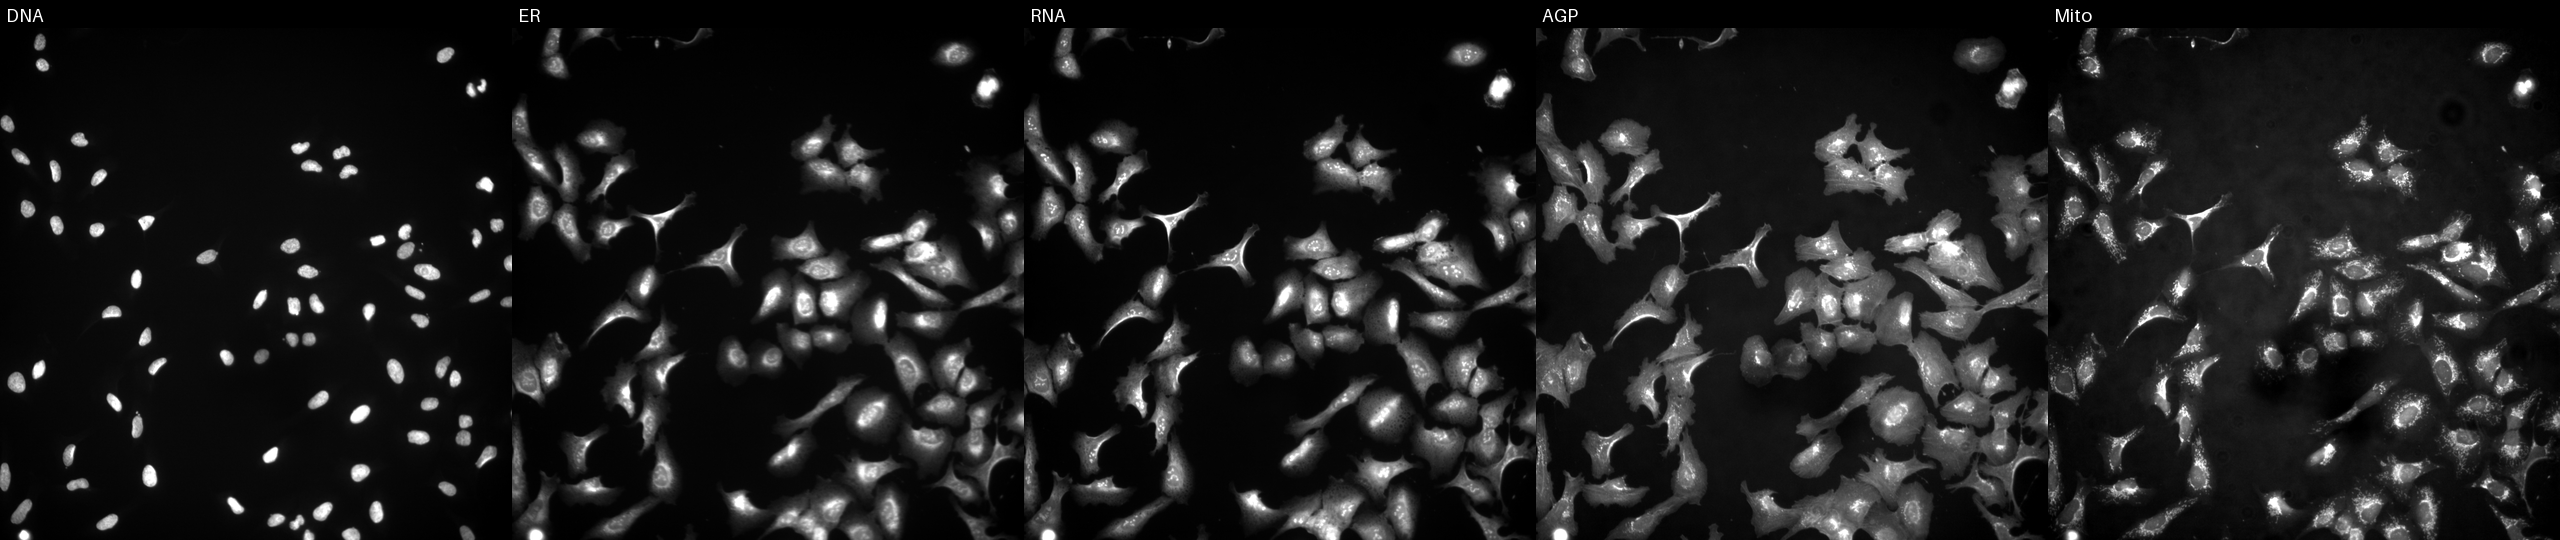
The five panels, left to right, show DNA, ER, RNA, AGP, and Mito. U2OS osteosarcoma cells with GPR180 overexpressed (ORF) (JUMP id JCP2022_912413). Cell Painting assay, JUMP-CP dataset.